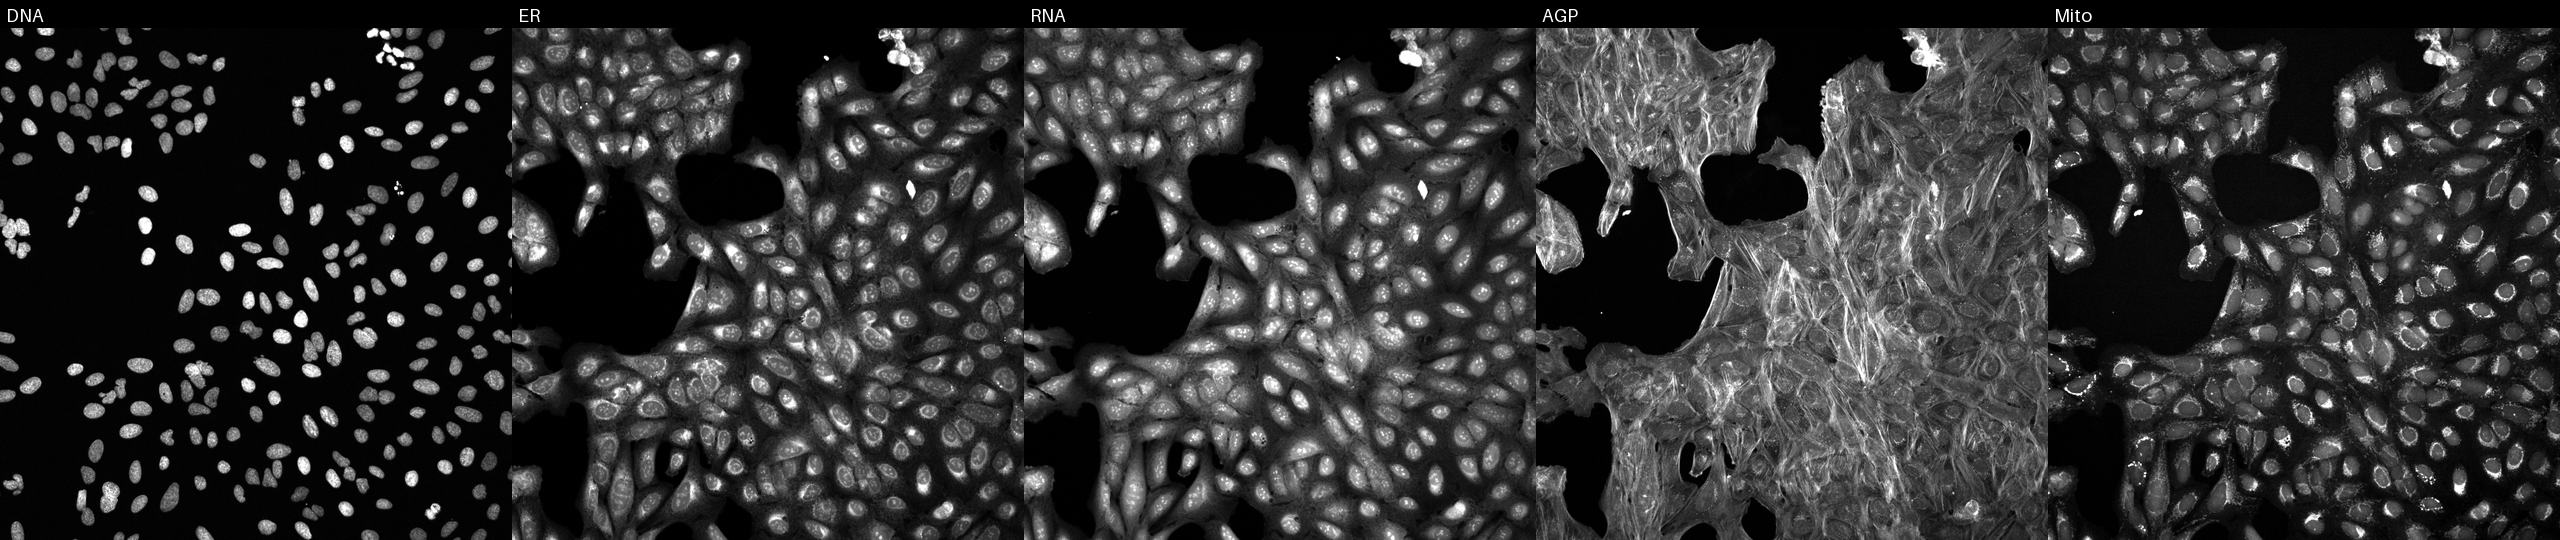
The five panels, left to right, show Hoechst 33342, concanavalin A, SYTO 14, phalloidin and WGA, MitoTracker. U2OS osteosarcoma cells exposed to a small-molecule compound (InChIKey NMKJFZCBCIUYHI-UHFFFAOYSA-N). Cell Painting assay, JUMP-CP dataset. Source 6, plate 110000293093, well L01.